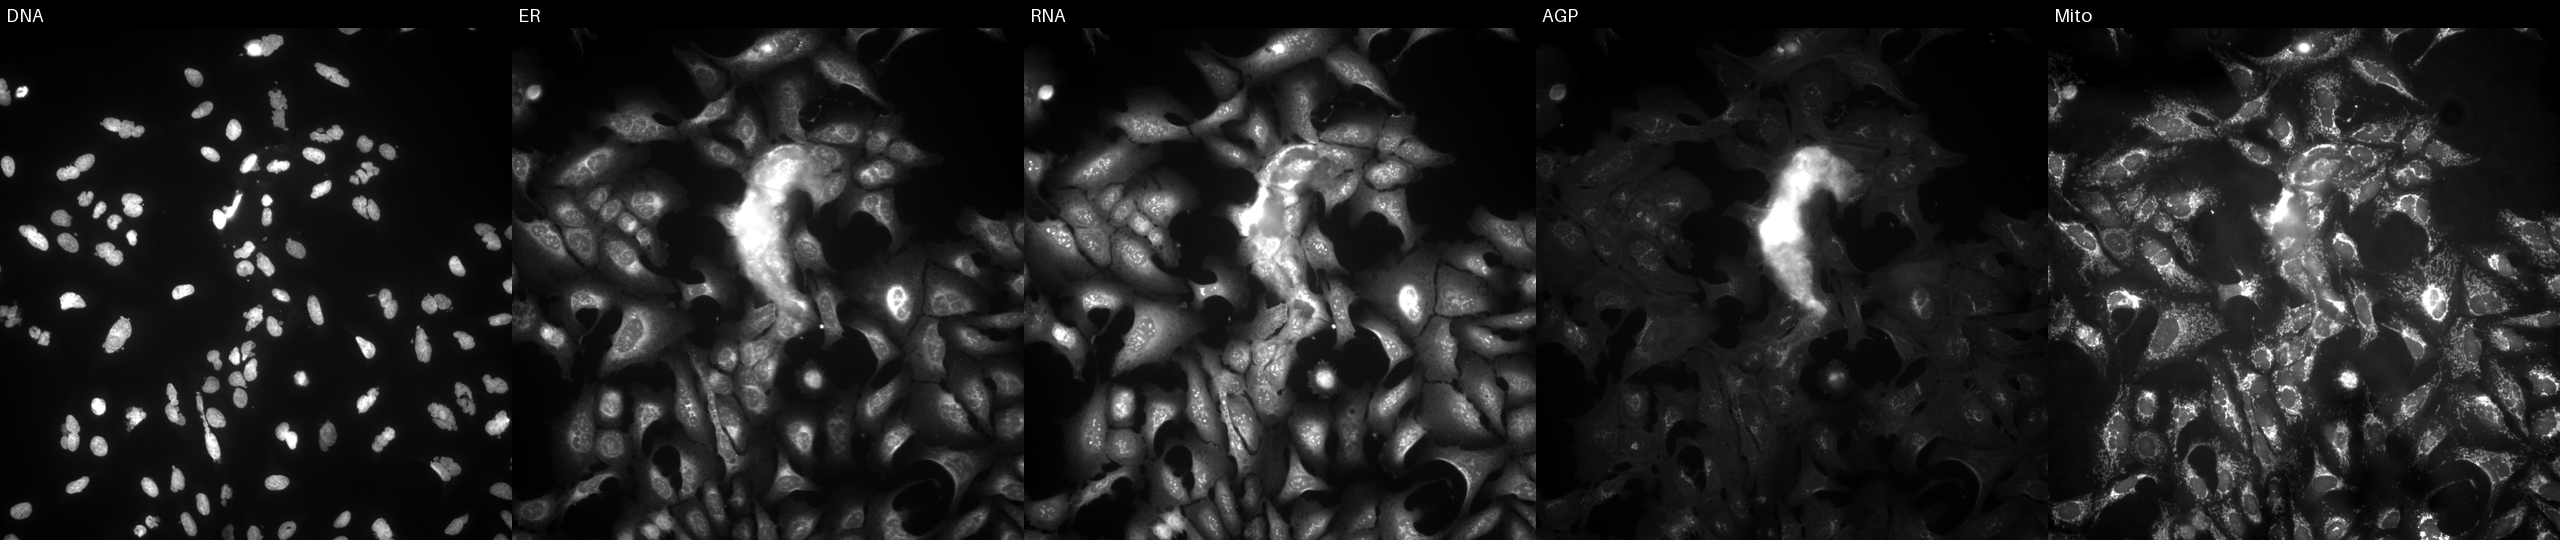
U2OS cells, Cell Painting assay, treated with LY2109761 (positive-control compound) (JUMP id JCP2022_035095). Channels (left→right): Hoechst 33342, concanavalin A, SYTO 14, phalloidin and WGA, MitoTracker. Each panel is percentile-stretched 16-bit fluorescence.